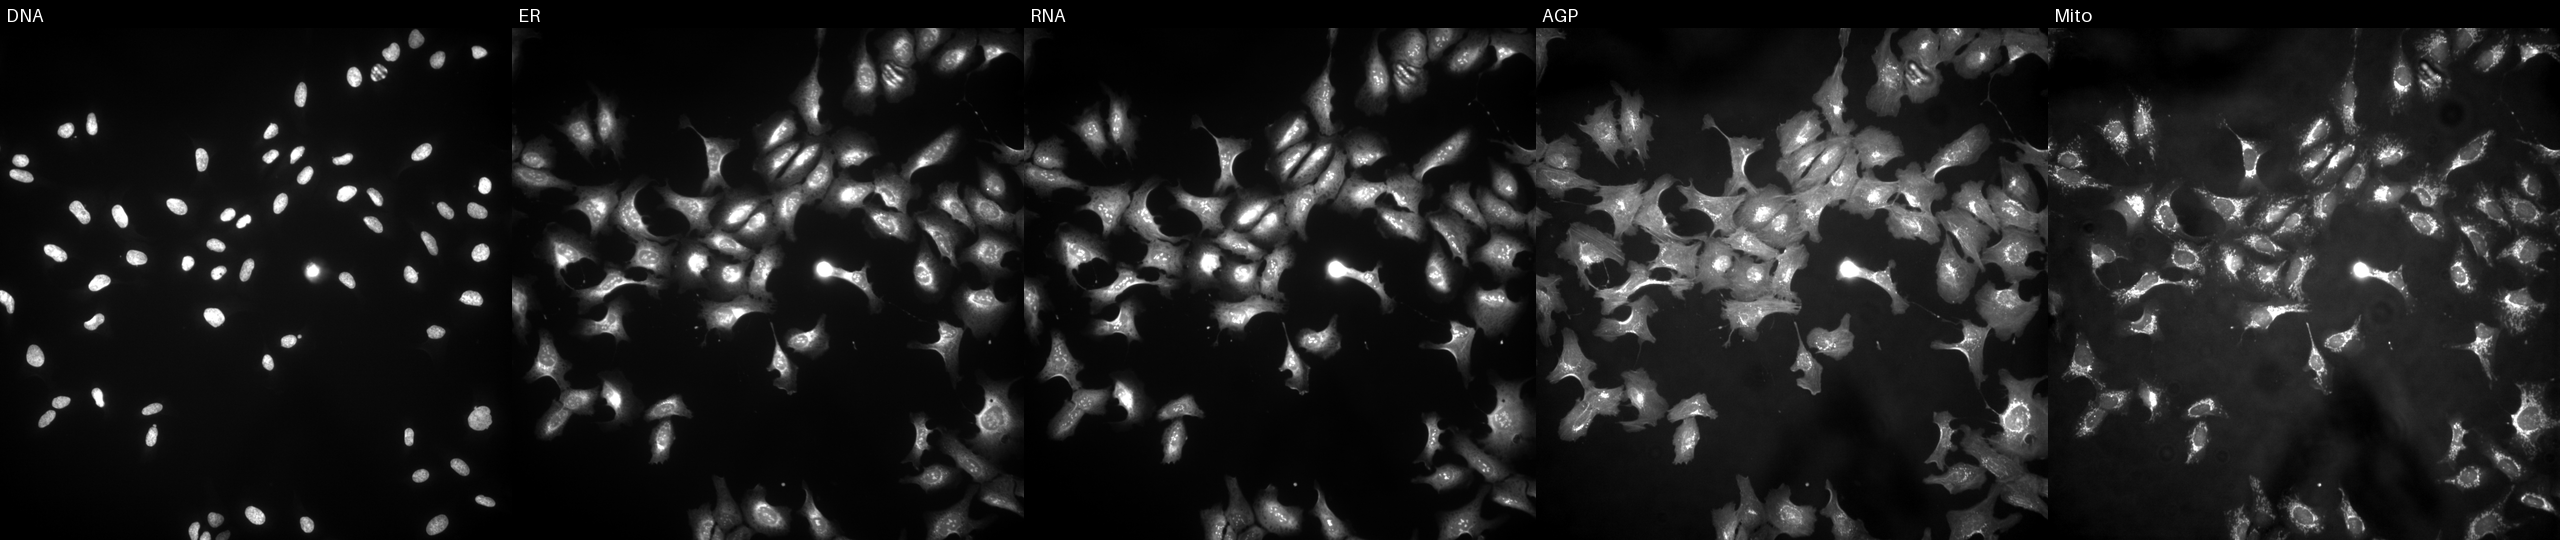
This image strip shows the five Cell Painting channels for a single field of U2OS cells with PGM1 overexpressed (ORF) (JUMP id JCP2022_914525). Channels (left→right): DNA, ER, RNA, AGP, and Mito.